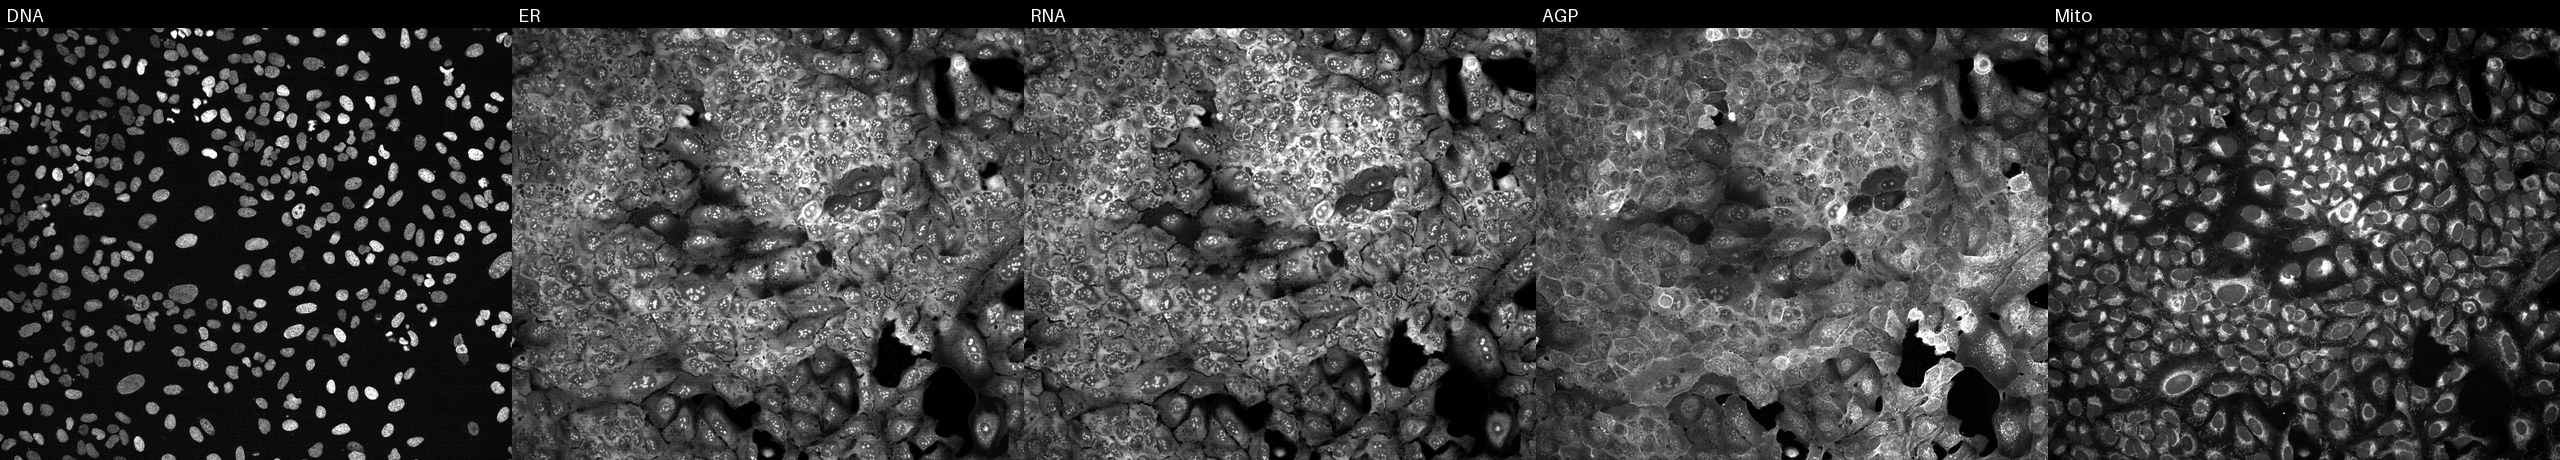
From left to right: DNA, ER, RNA, AGP, and Mito. U2OS osteosarcoma cells CRISPR-edited to disrupt SLC26A10 (JUMP id JCP2022_806465). Cell Painting assay, JUMP-CP dataset.